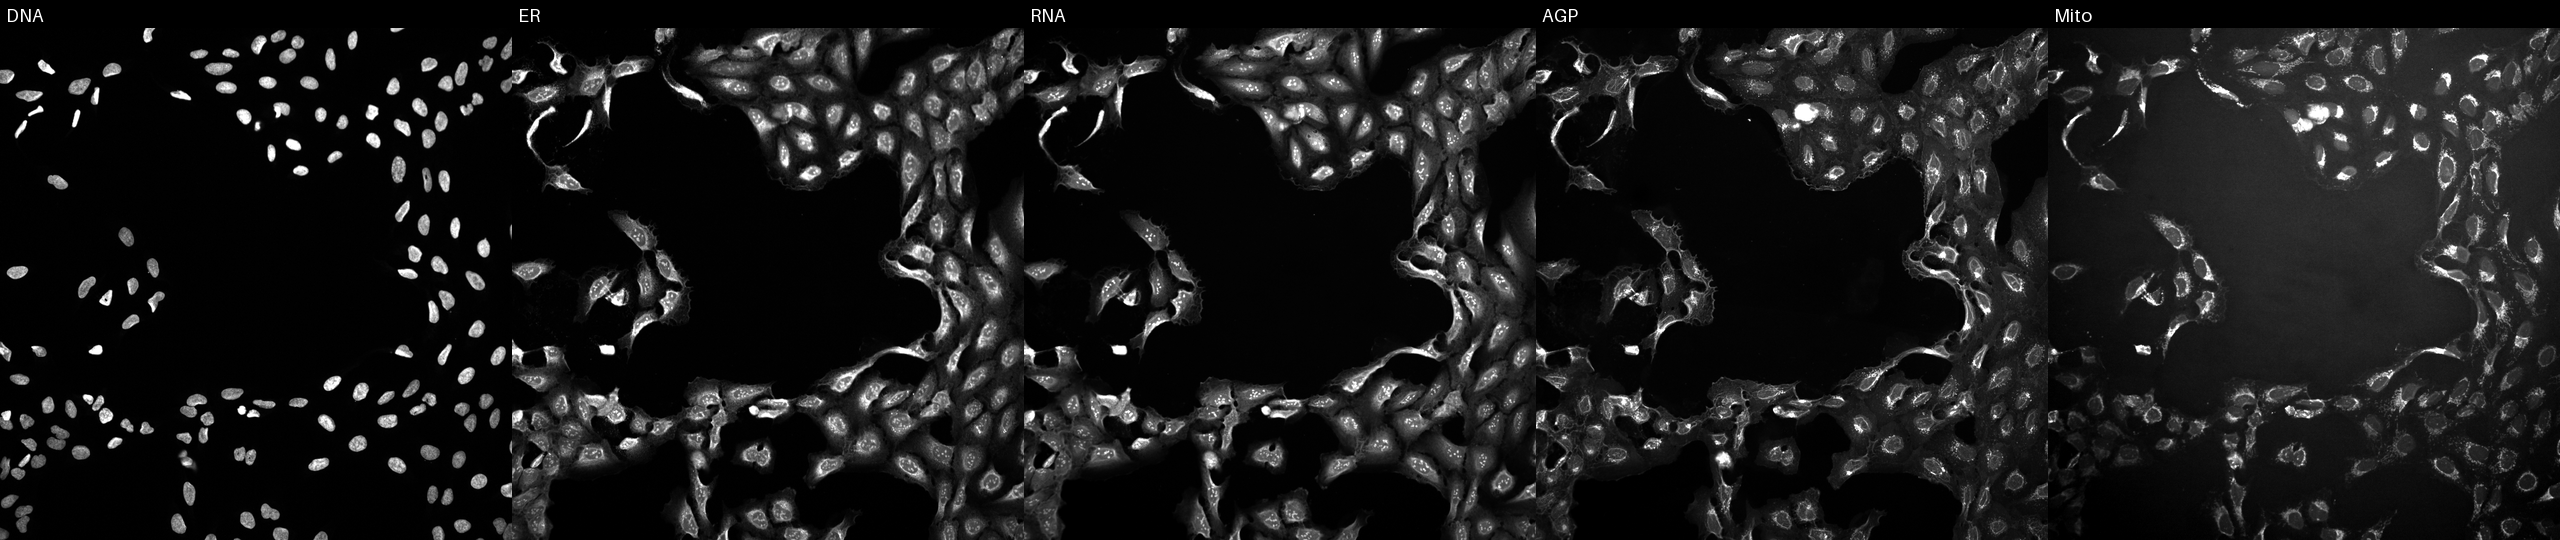
U2OS cells, Cell Painting assay, perturbed with a small-molecule compound (InChIKey PDMUULPVBYQBBK-UHFFFAOYSA-N) [SMILES: CCCCOc1cc(CC2CNC(=O)N2)ccc1OC] (JUMP id JCP2022_067887). Panels show, left to right, DNA, ER, RNA, AGP, and Mito. Each panel is percentile-stretched 16-bit fluorescence.